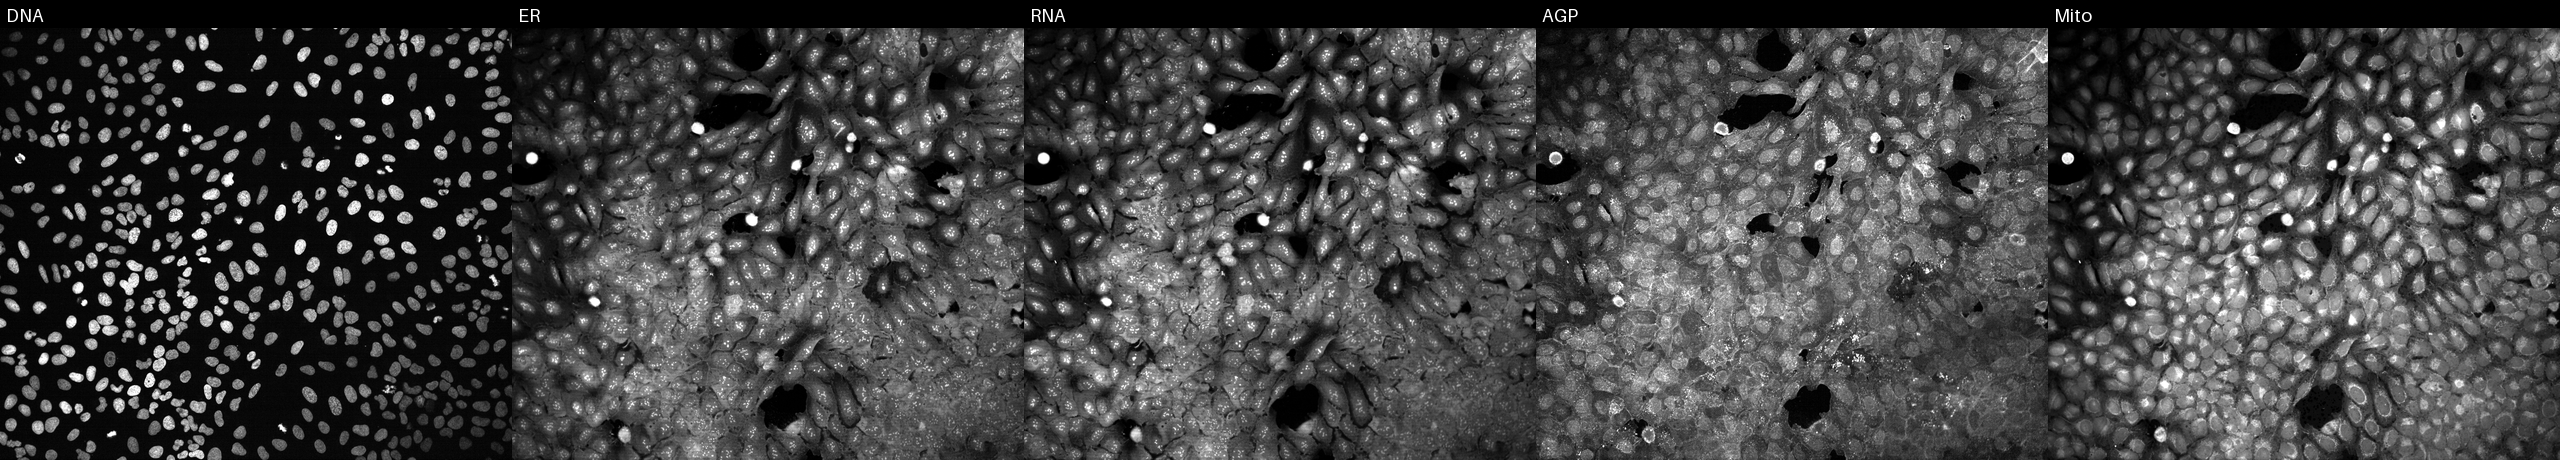
Five-channel Cell Painting image of U2OS cells exposed to DMSO alone as a negative control. Channels (left→right): Hoechst 33342, concanavalin A, SYTO 14, phalloidin and WGA, MitoTracker.